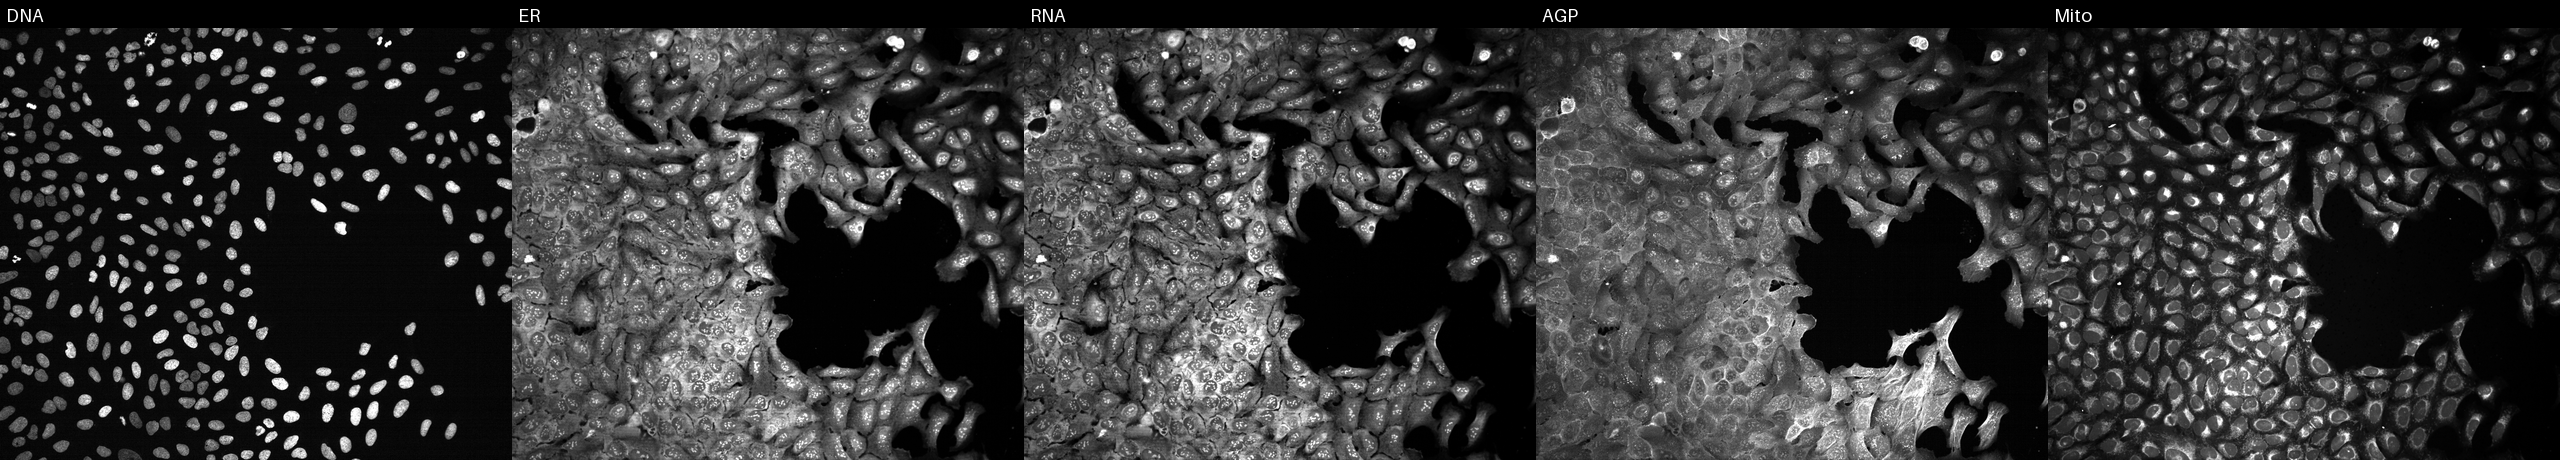
This image strip shows the five Cell Painting channels for a single field of U2OS cells with a non-targeting CRISPR guide (negative control). Channels (left→right): Hoechst 33342, concanavalin A, SYTO 14, phalloidin and WGA, MitoTracker.